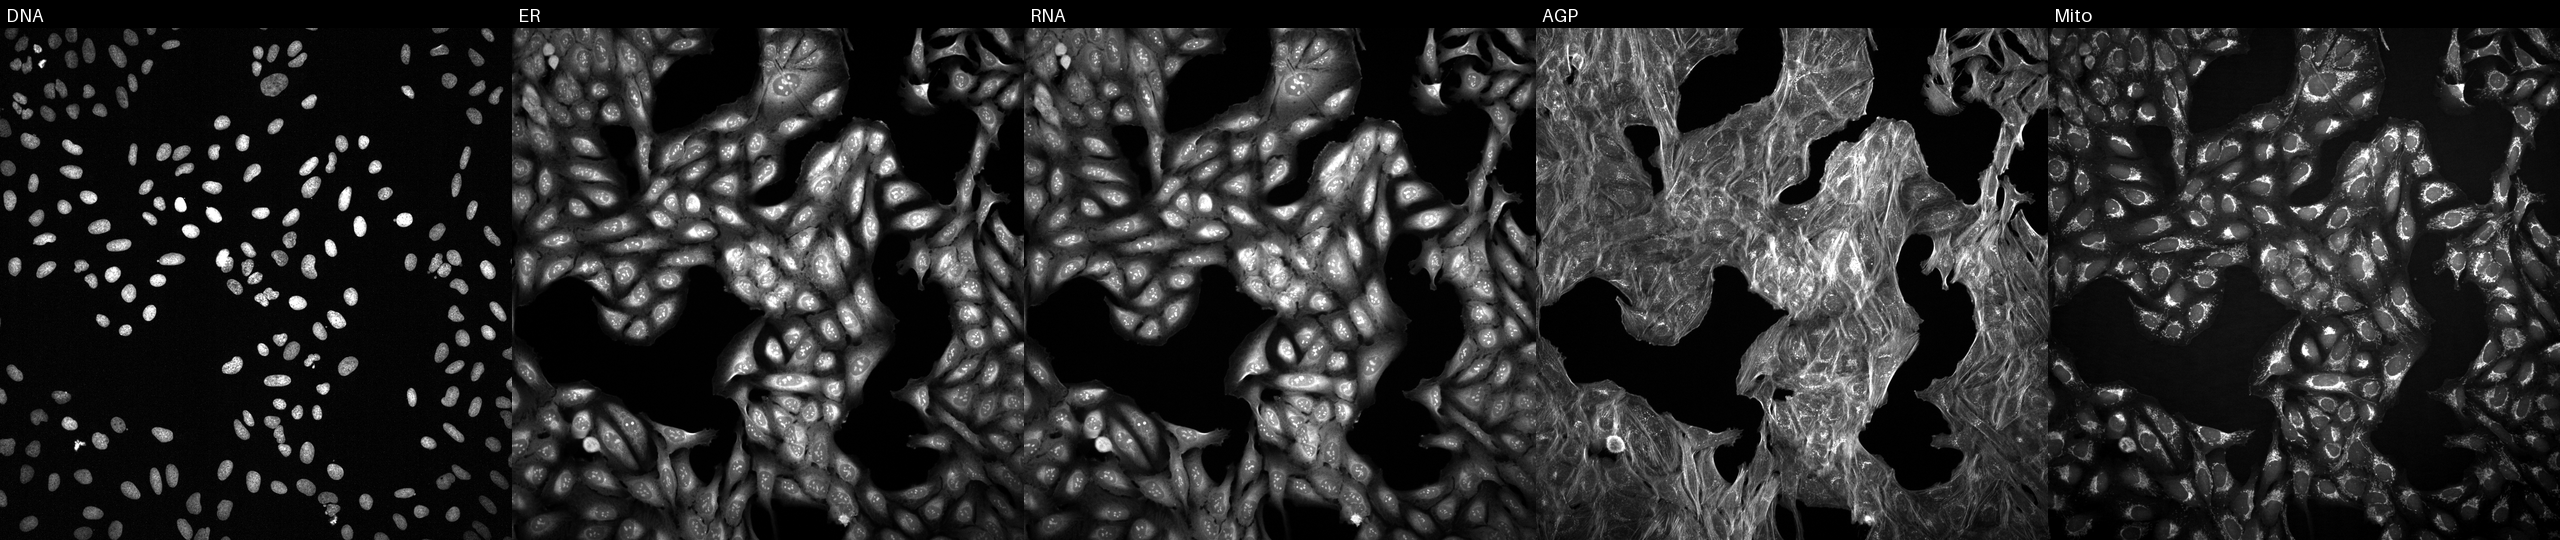
This image strip shows the five Cell Painting channels for a single field of U2OS cells with an unidentified perturbation (not annotated in JUMP metadata). The five panels, left to right, show Hoechst 33342, concanavalin A, SYTO 14, phalloidin and WGA, MitoTracker.